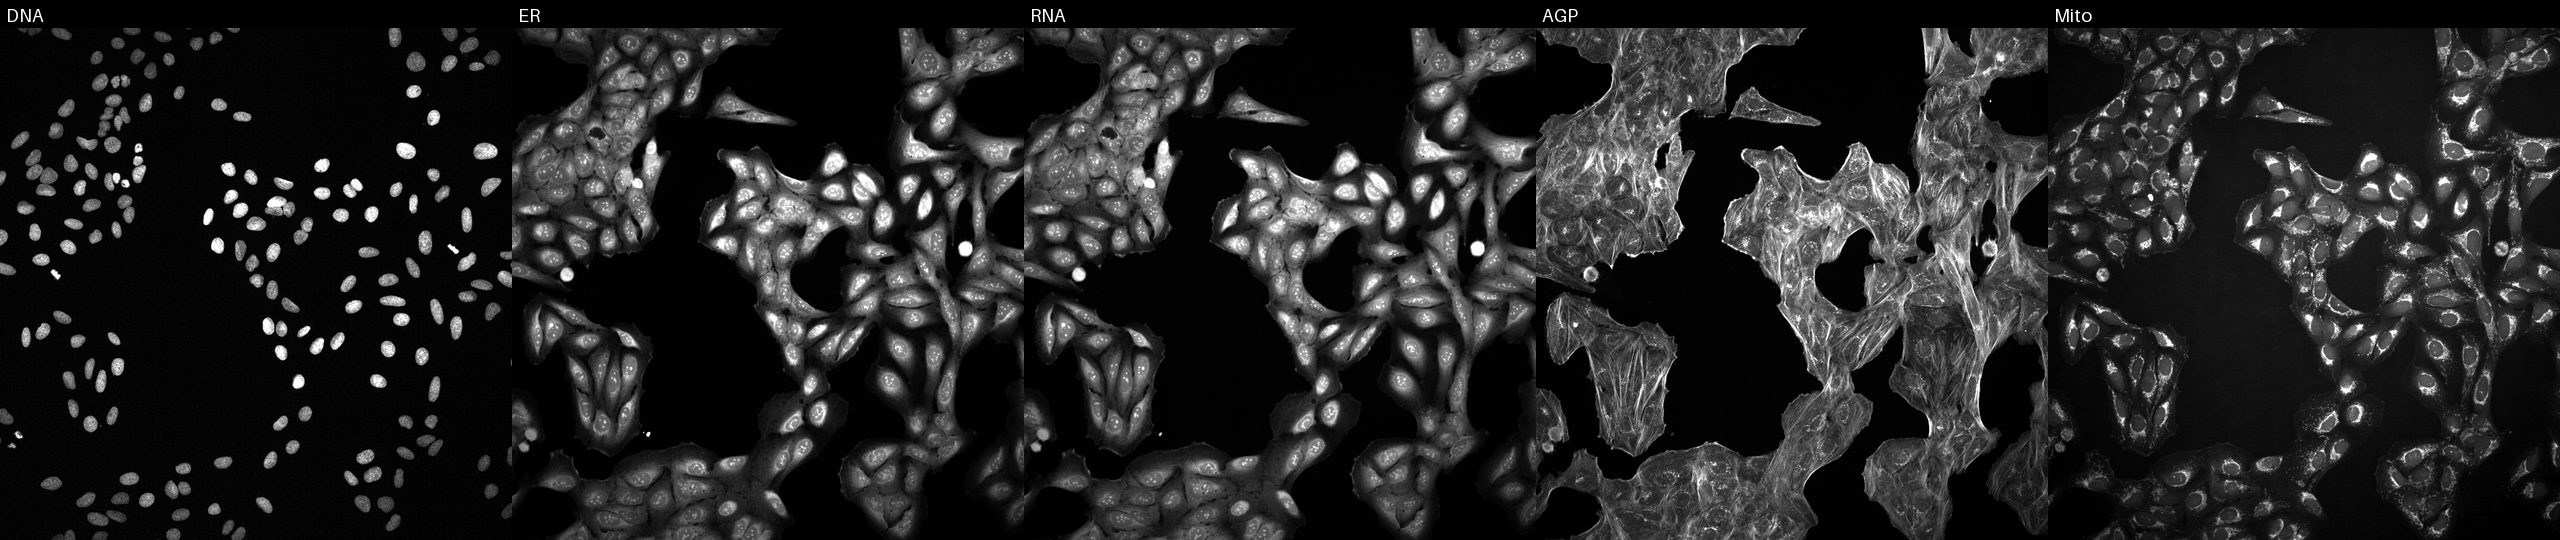
JUMP Cell Painting — COMPOUND plate. U2OS cells treated with a small-molecule compound (InChIKey LCGZJQDBWDXKDV-UHFFFAOYSA-N) (JUMP id JCP2022_048521). The five panels, left to right, show Hoechst 33342, concanavalin A, SYTO 14, phalloidin and WGA, MitoTracker.